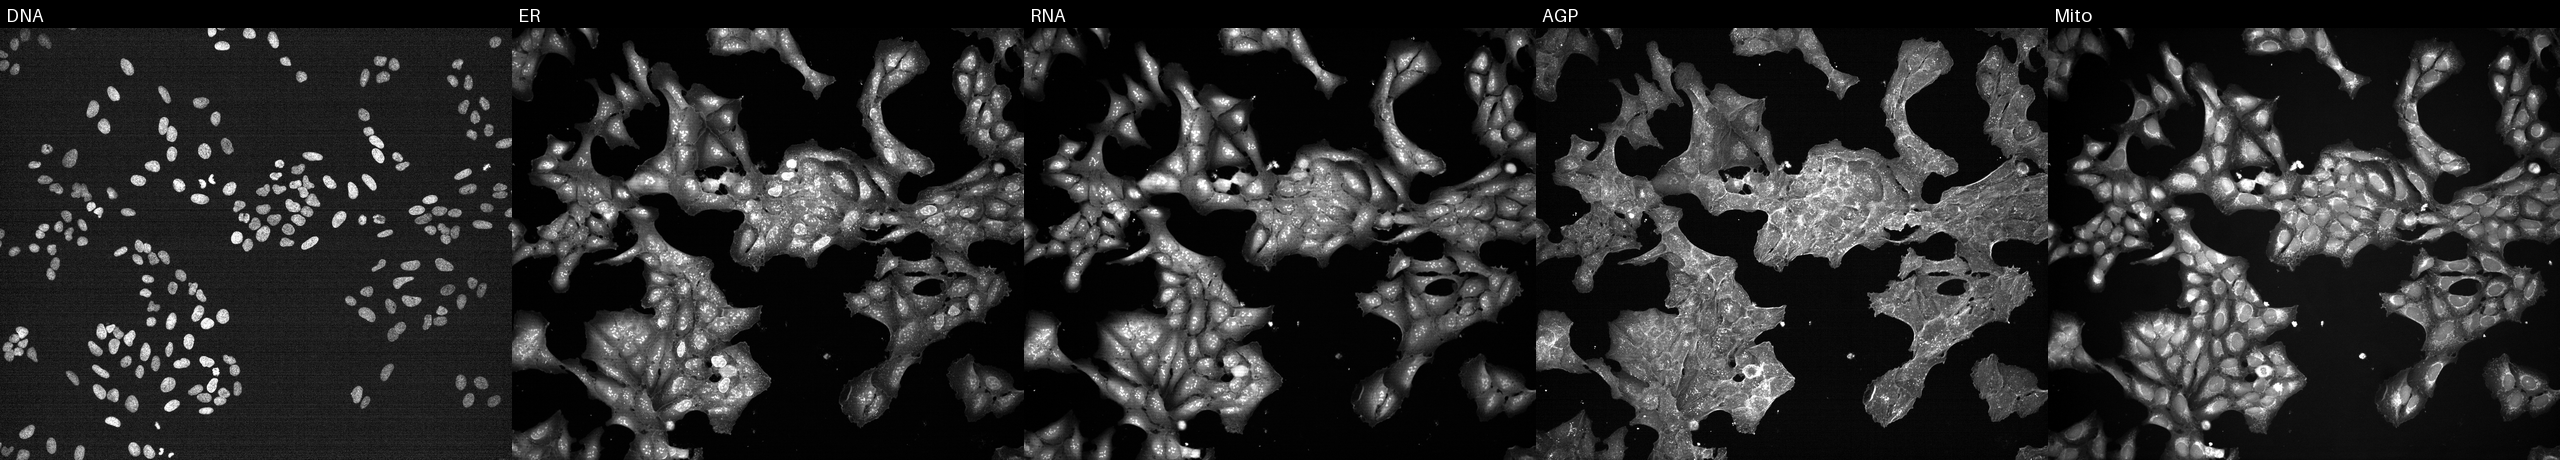
JUMP Cell Painting — TARGET2 plate. U2OS cells exposed to a small-molecule compound. The five panels, left to right, show DNA, ER, RNA, AGP, and Mito. Source 7, plate CP1-SC1-25, well M17.